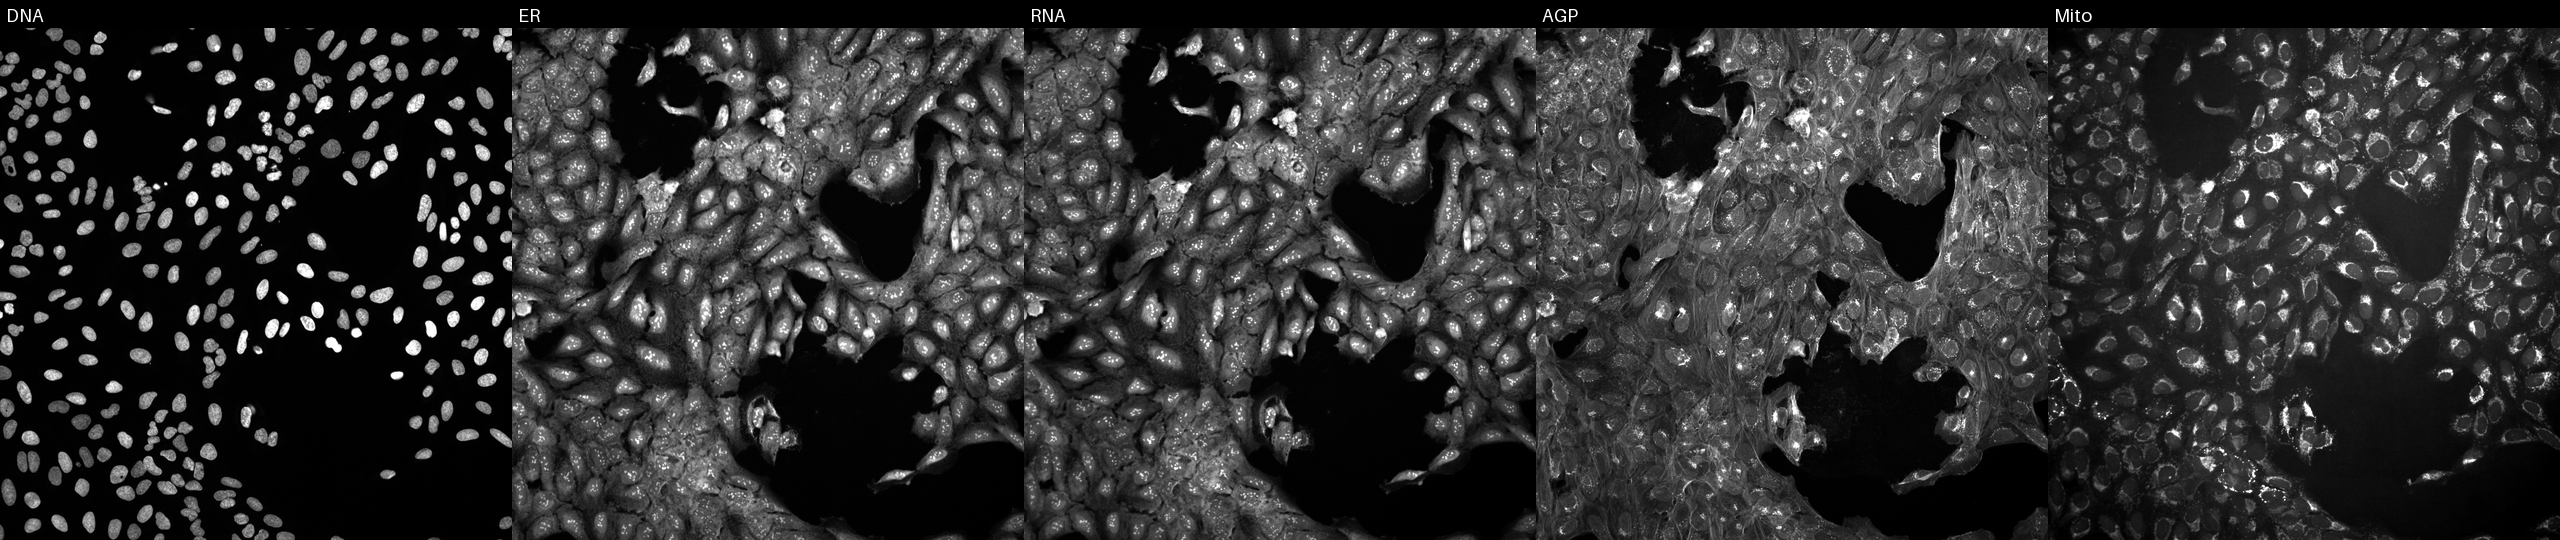
This image strip shows the five Cell Painting channels for a single field of U2OS cells perturbed with a small-molecule compound (InChIKey SKUKNIHGJKJEJB-UHFFFAOYSA-N) (JUMP id JCP2022_083896). Channels (left→right): DNA (nuclei); ER (endoplasmic reticulum); RNA (nucleoli and cytoplasmic RNA); AGP (actin cytoskeleton, Golgi, and plasma membrane); Mito (mitochondria). Source 10, plate Dest210531-152149, well H05.